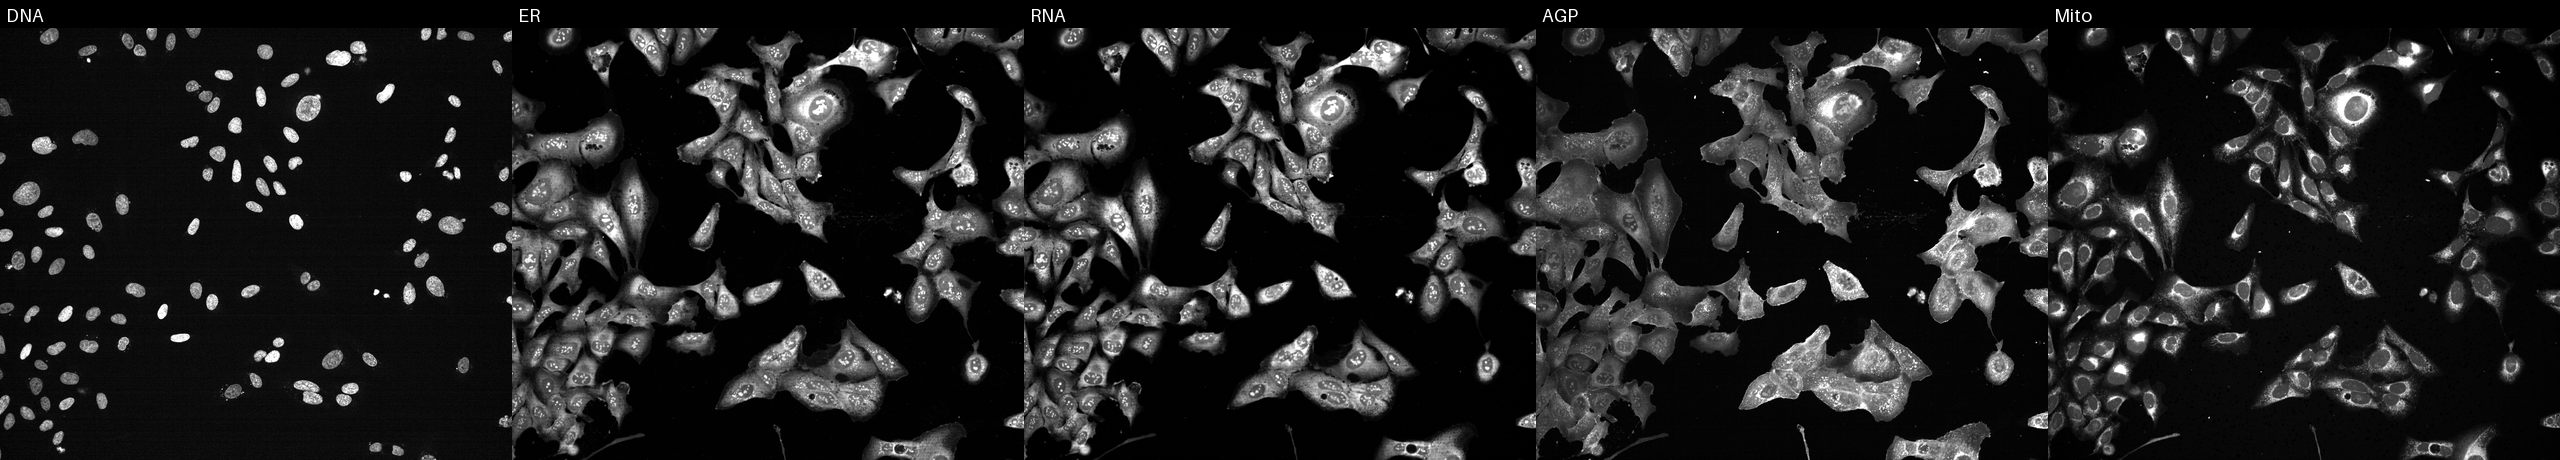
Channels (left→right): DNA, ER, RNA, AGP, and Mito. U2OS osteosarcoma cells following CRISPR knockout of PSMB5. Cell Painting assay, JUMP-CP dataset. Source 13, plate CP-CC9-R6-19, well D11.